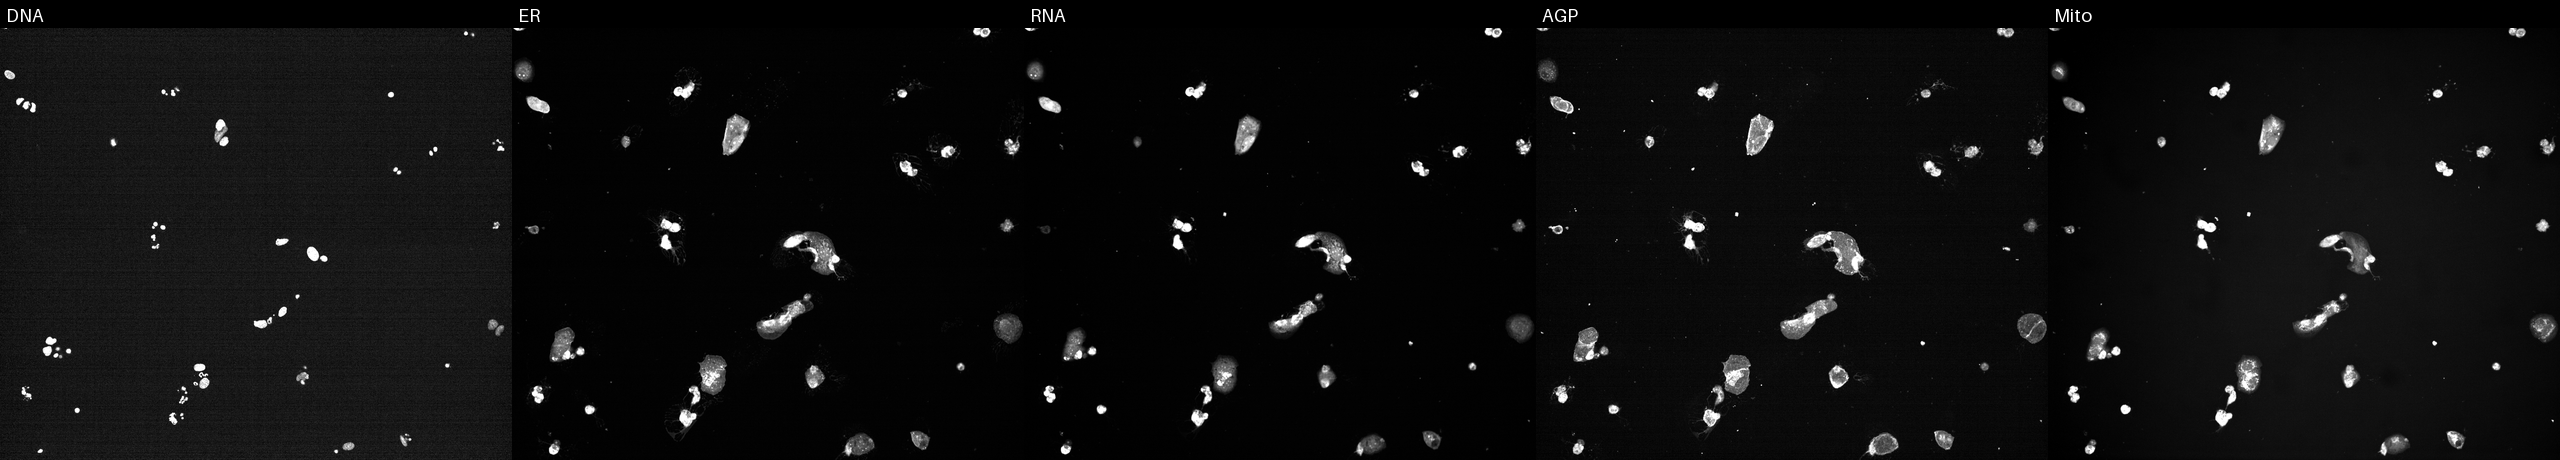
Five-channel Cell Painting image of U2OS cells perturbed with a small-molecule compound (InChIKey RVAQIUULWULRNW-UHFFFAOYSA-N) (JUMP id JCP2022_080920). Channels (left→right): DNA, ER, RNA, AGP, and Mito. Source 7, plate CP2-SC1-25, well L22.